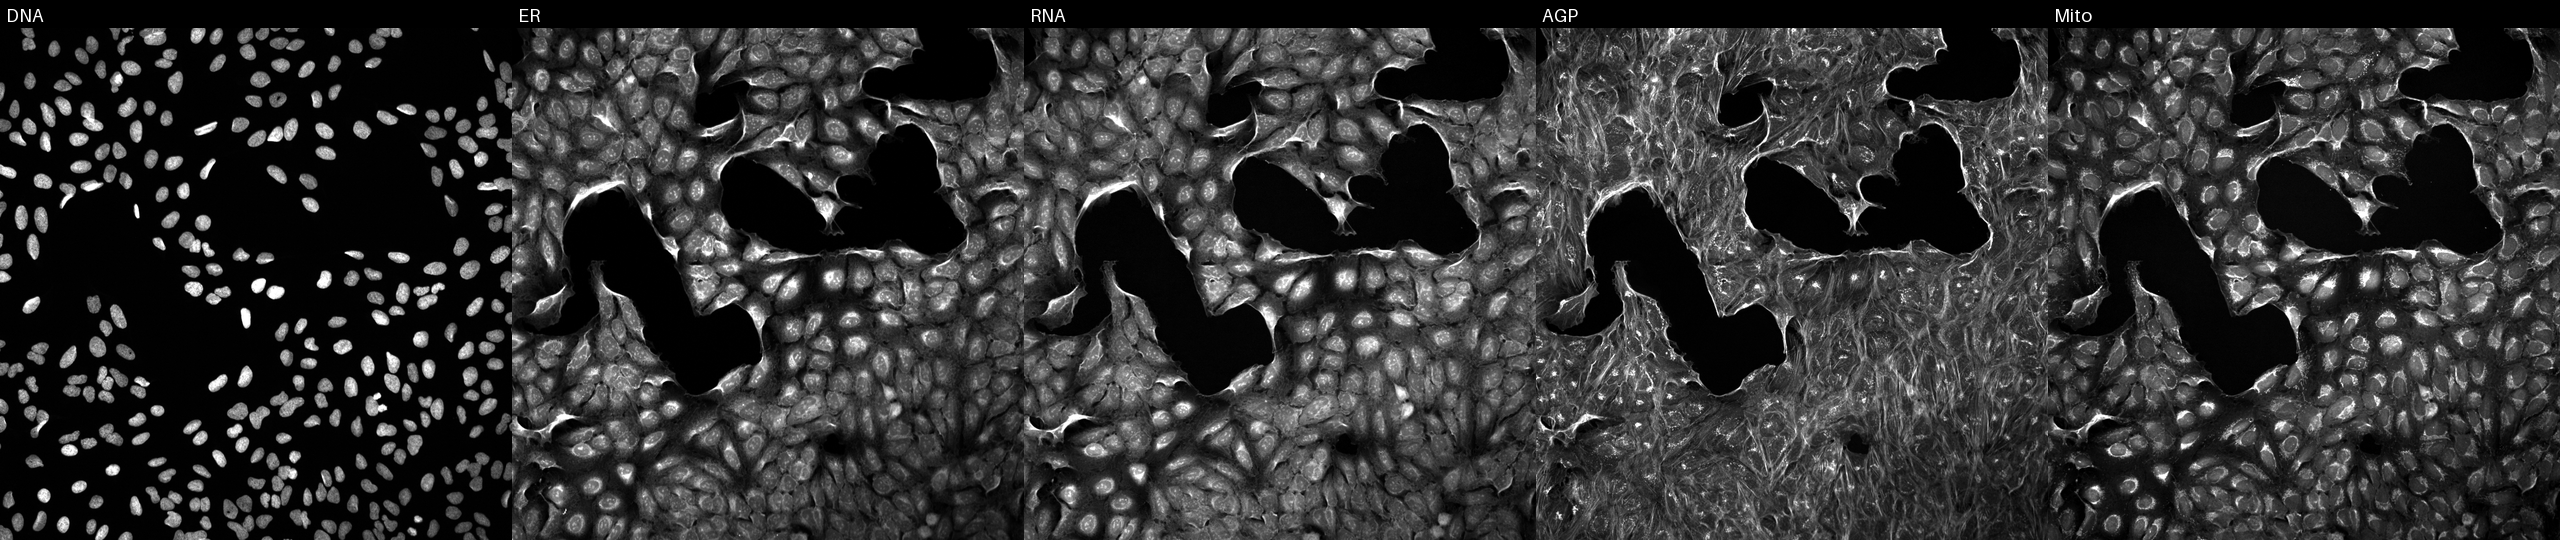
JUMP Cell Painting — TARGET2 plate. U2OS cells exposed to a small-molecule compound (InChIKey IKENVDNFQMCRTR-UHFFFAOYSA-N) (JUMP id JCP2022_035570). The five panels, left to right, show Hoechst 33342, concanavalin A, SYTO 14, phalloidin and WGA, MitoTracker.